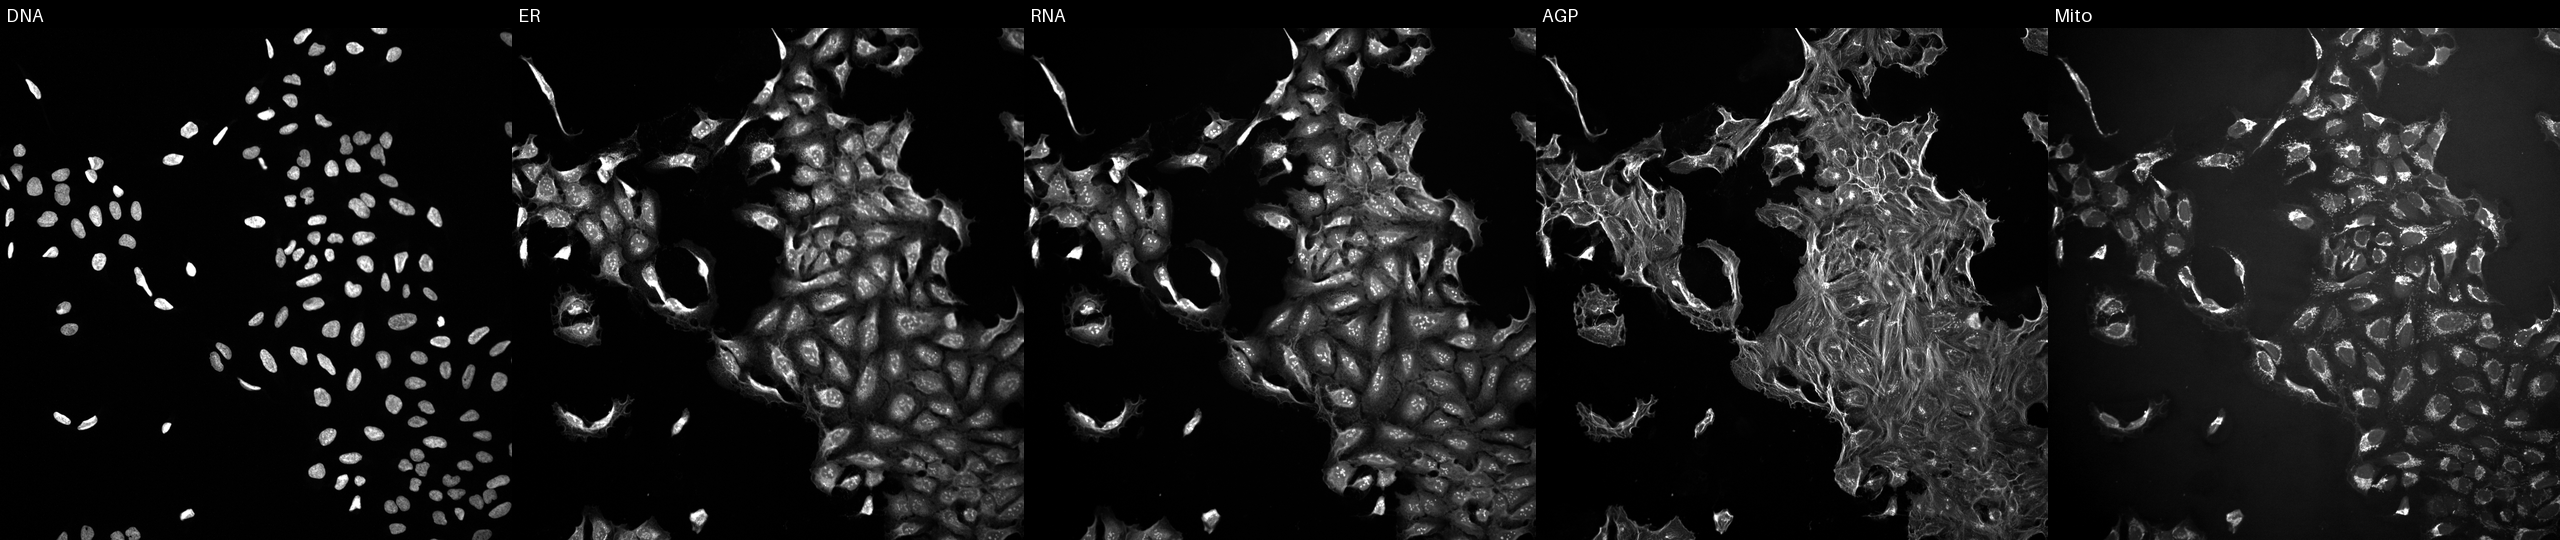
This image strip shows the five Cell Painting channels for a single field of U2OS cells perturbed with a small-molecule compound (InChIKey PIWKPBJCKXDKJR-UHFFFAOYSA-N). Channels (left→right): DNA (nuclei); ER (endoplasmic reticulum); RNA (nucleoli and cytoplasmic RNA); AGP (actin cytoskeleton, Golgi, and plasma membrane); Mito (mitochondria).